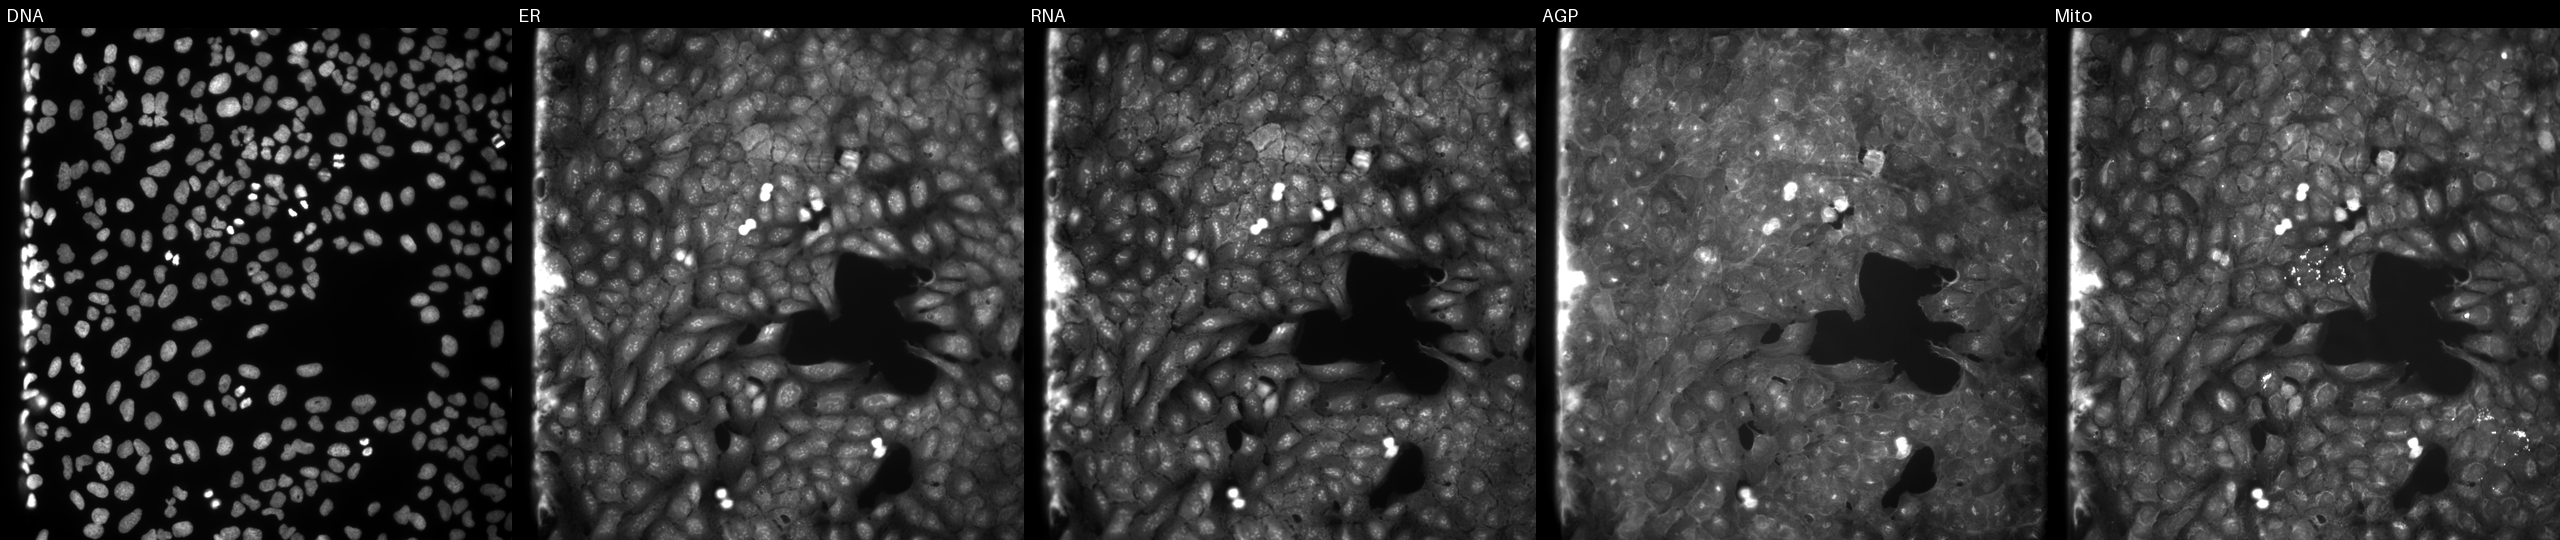
High-content fluorescence microscopy (Cell Painting). Cell line: U2OS. Perturbation: exposed to a small-molecule compound (InChIKey GOEFJRHSYZRMRV-UHFFFAOYSA-N) (JUMP id JCP2022_026727). Channels (left→right): DNA, ER, RNA, AGP, and Mito. Source 9, plate GR00003382, well L06.